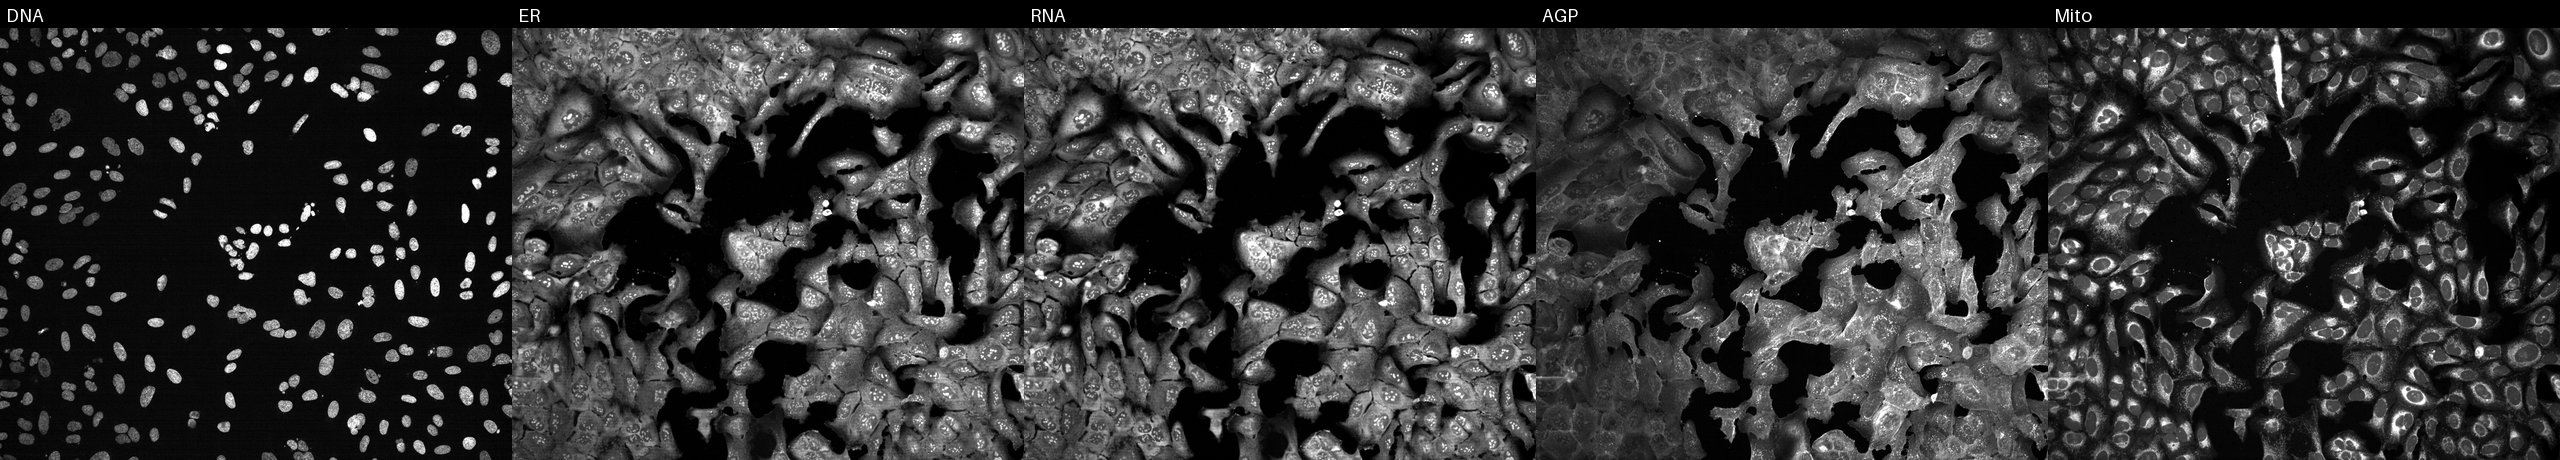
This image strip shows the five Cell Painting channels for a single field of U2OS cells CRISPR-edited to disrupt PPAT (JUMP id JCP2022_805399). Channels (left→right): Hoechst 33342, concanavalin A, SYTO 14, phalloidin and WGA, MitoTracker.